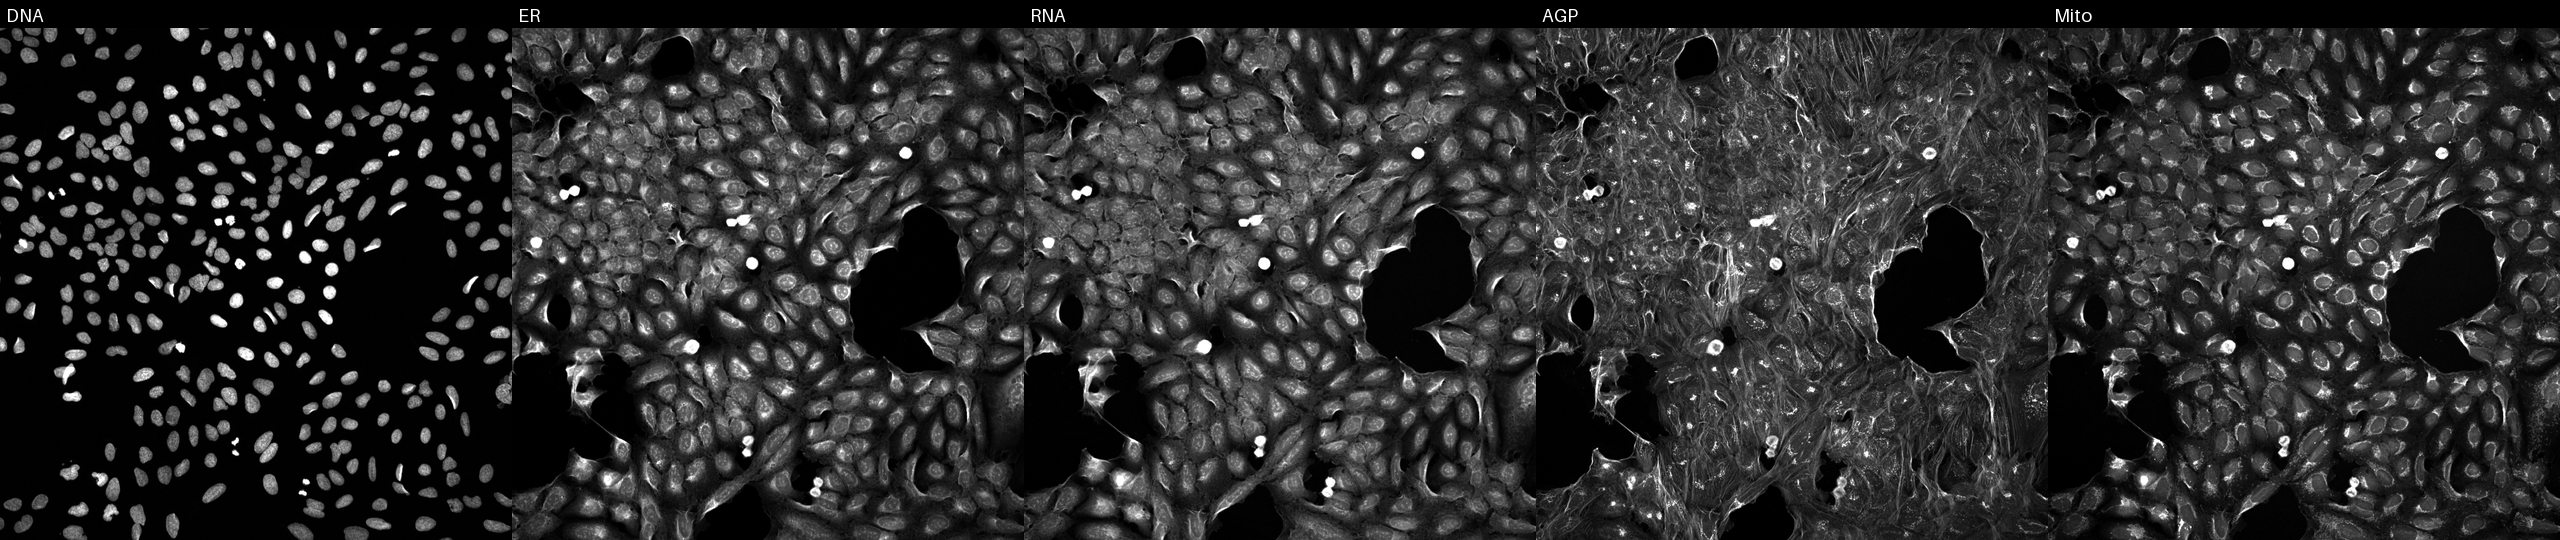
This image strip shows the five Cell Painting channels for a single field of U2OS cells perturbed with a small-molecule compound (InChIKey VHOGYURTWQBHIL-UHFFFAOYSA-N). From left to right: DNA (nuclei); ER (endoplasmic reticulum); RNA (nucleoli and cytoplasmic RNA); AGP (actin cytoskeleton, Golgi, and plasma membrane); Mito (mitochondria).